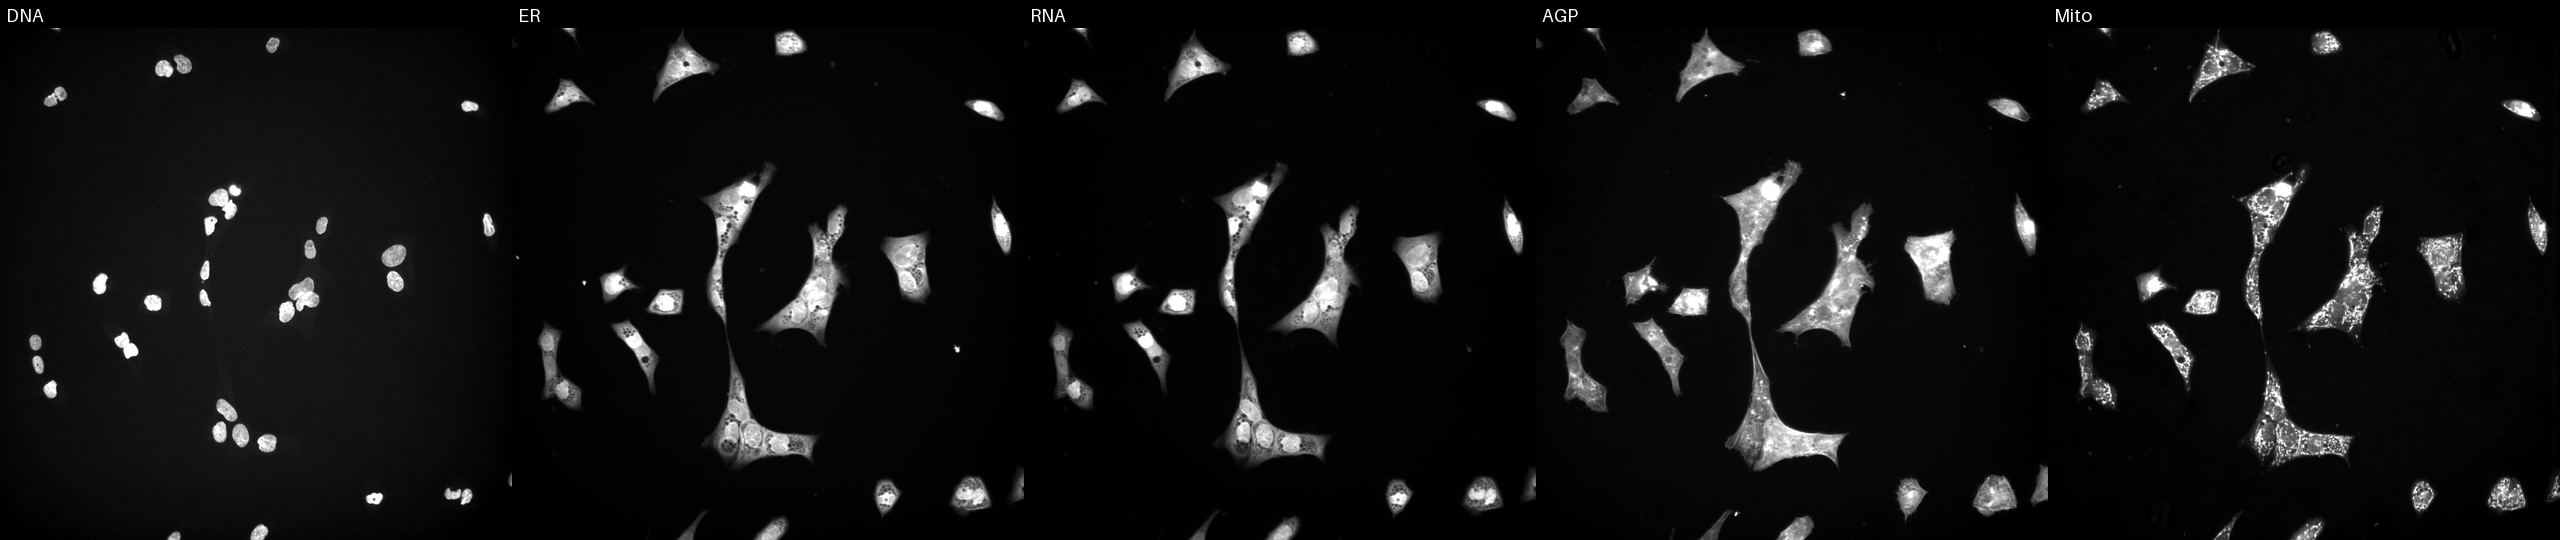
U2OS cells, Cell Painting assay, exposed to a small-molecule compound (InChIKey XLSYZSRXVVCHLS-UHFFFAOYSA-N). The five panels, left to right, show DNA (nuclei); ER (endoplasmic reticulum); RNA (nucleoli and cytoplasmic RNA); AGP (actin cytoskeleton, Golgi, and plasma membrane); Mito (mitochondria). Each panel is percentile-stretched 16-bit fluorescence.